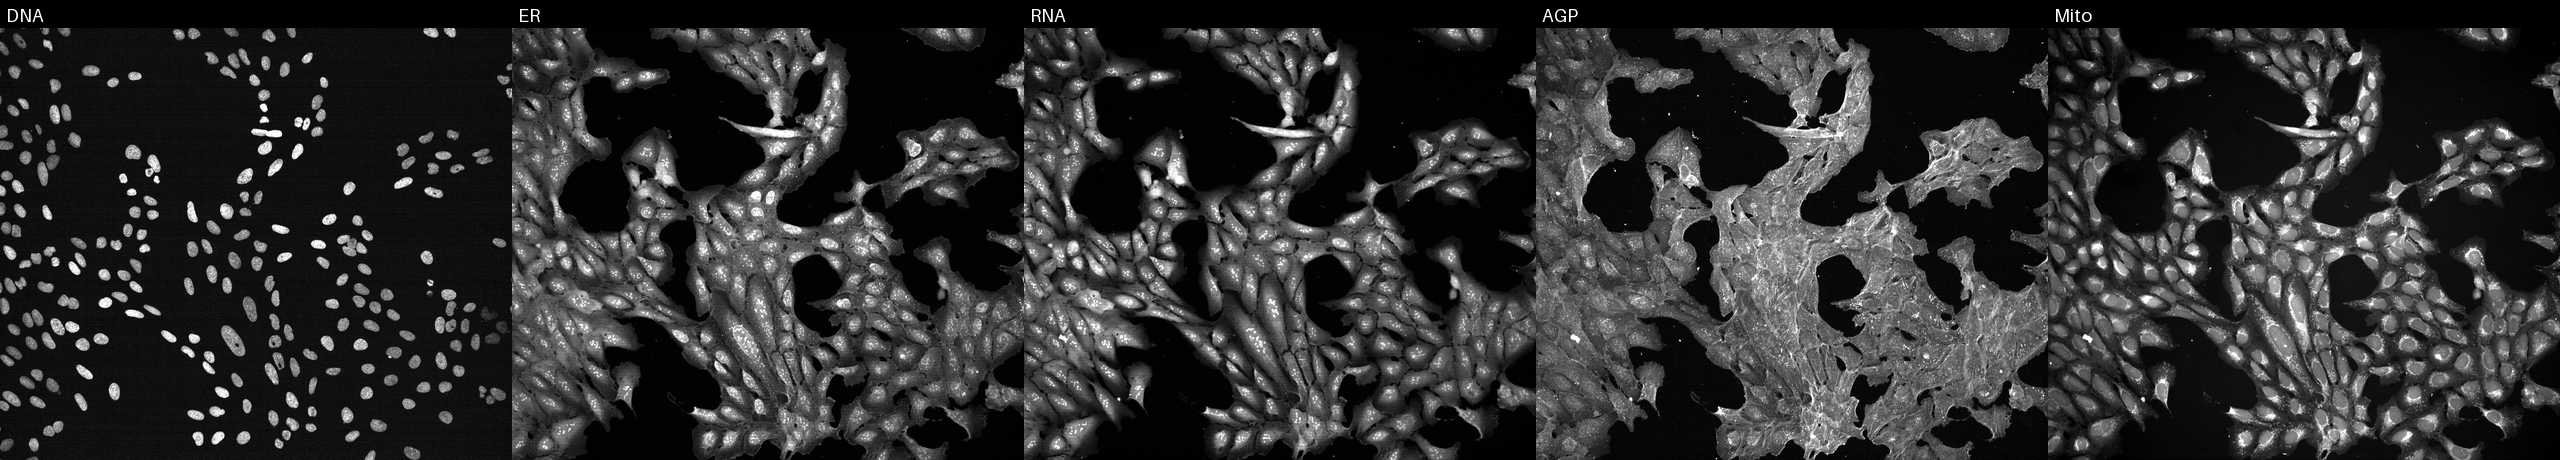
U2OS cells, Cell Painting assay, exposed to DMSO alone as a negative control (JUMP id JCP2022_033924). From left to right: DNA, ER, RNA, AGP, and Mito. Each panel is percentile-stretched 16-bit fluorescence. Source 7, plate CP2-SC1-25, well I20.